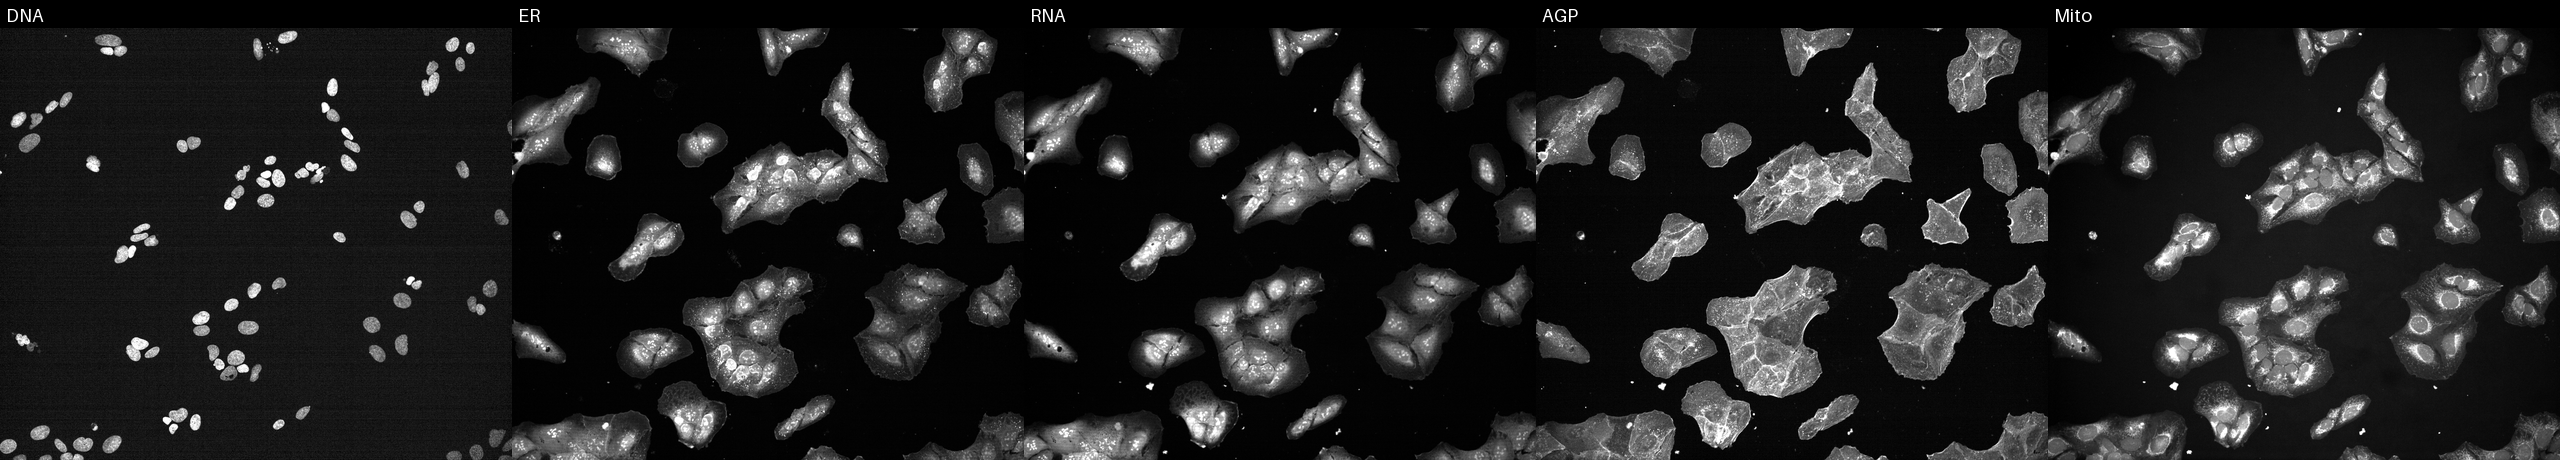
This image strip shows the five Cell Painting channels for a single field of U2OS cells exposed to a small-molecule compound [SMILES: CC(C)C(CO)N=c1[nH]c(=Nc2cc(N)cc(Cl)c2)c2ncn(C(C)C)c2[nH]1] (JUMP id JCP2022_077089). Panels show, left to right, DNA (nuclei); ER (endoplasmic reticulum); RNA (nucleoli and cytoplasmic RNA); AGP (actin cytoskeleton, Golgi, and plasma membrane); Mito (mitochondria). Source 7, plate CP2-SC1-25, well C22.